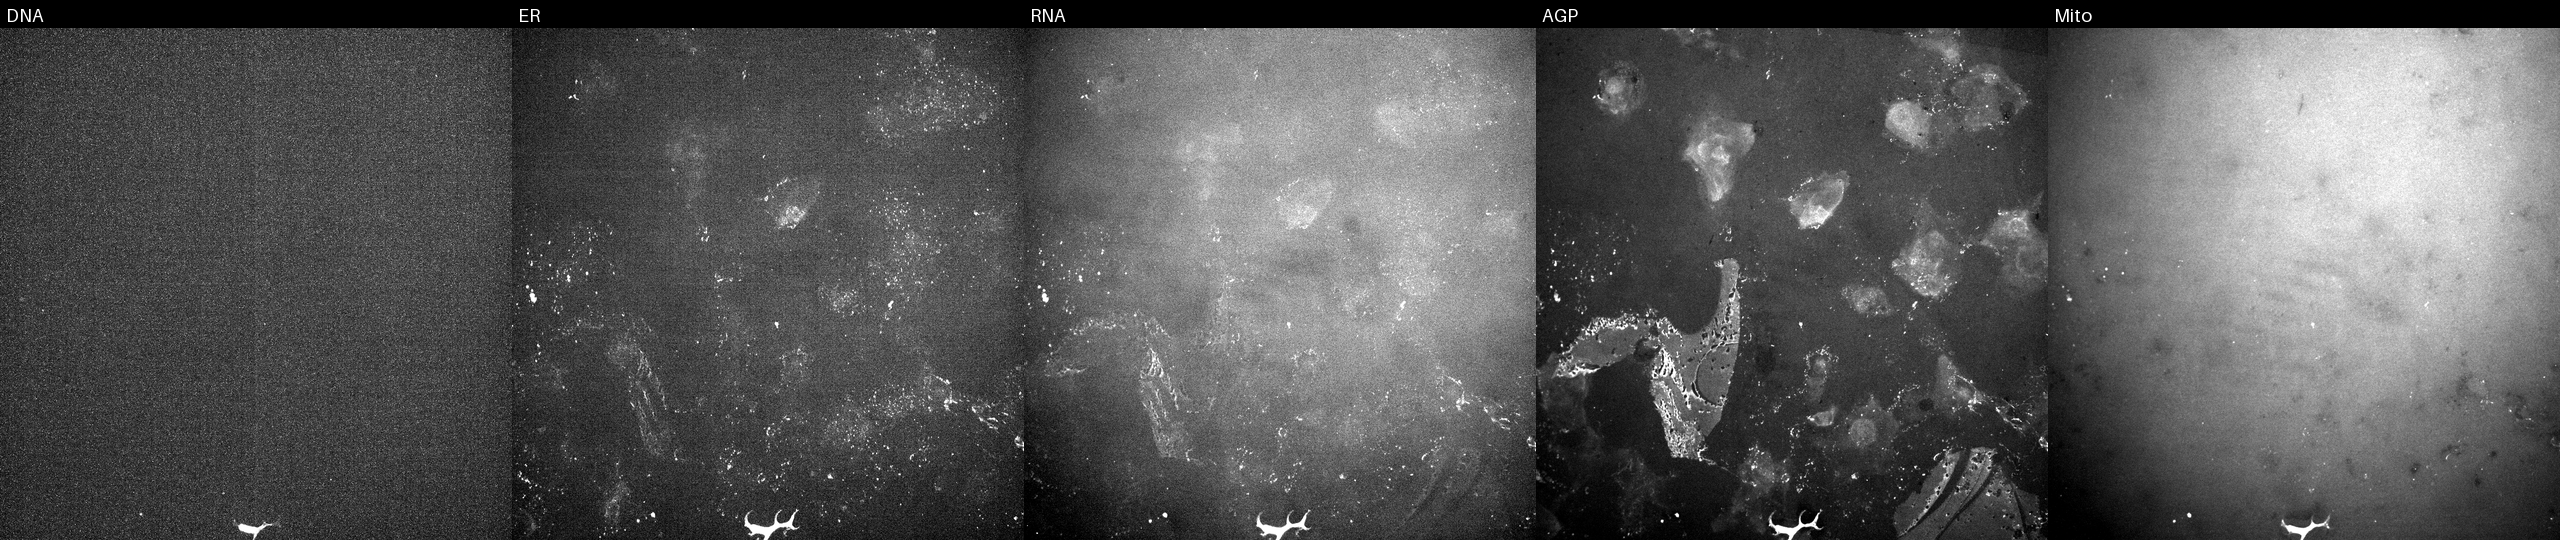
This image strip shows the five Cell Painting channels for a single field of U2OS cells treated with a small-molecule compound. The five panels, left to right, show DNA (nuclei); ER (endoplasmic reticulum); RNA (nucleoli and cytoplasmic RNA); AGP (actin cytoskeleton, Golgi, and plasma membrane); Mito (mitochondria).